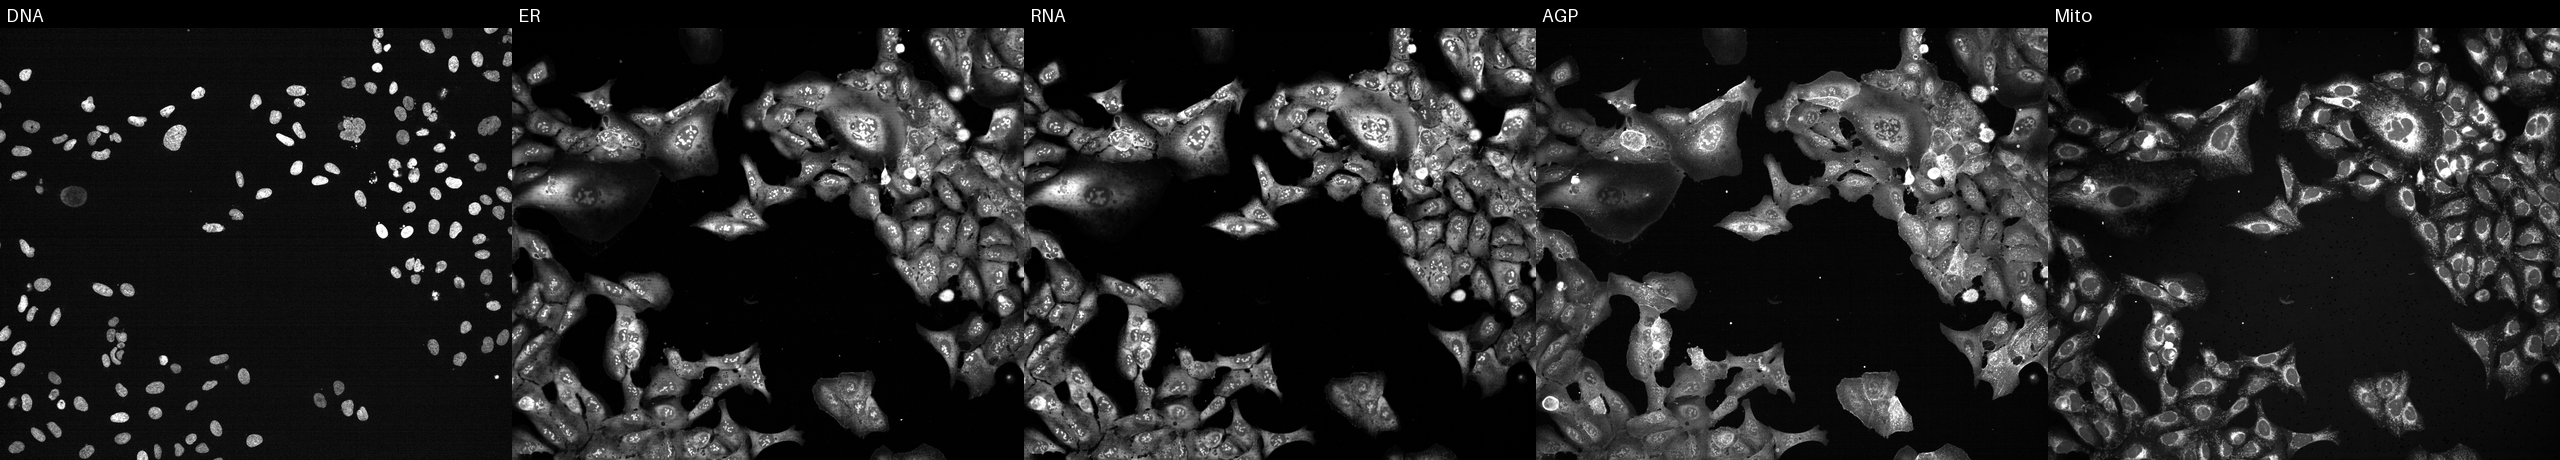
Five-channel Cell Painting image of U2OS cells CRISPR-edited to disrupt BLVRB (JUMP id JCP2022_800890). The five panels, left to right, show DNA (nuclei); ER (endoplasmic reticulum); RNA (nucleoli and cytoplasmic RNA); AGP (actin cytoskeleton, Golgi, and plasma membrane); Mito (mitochondria).